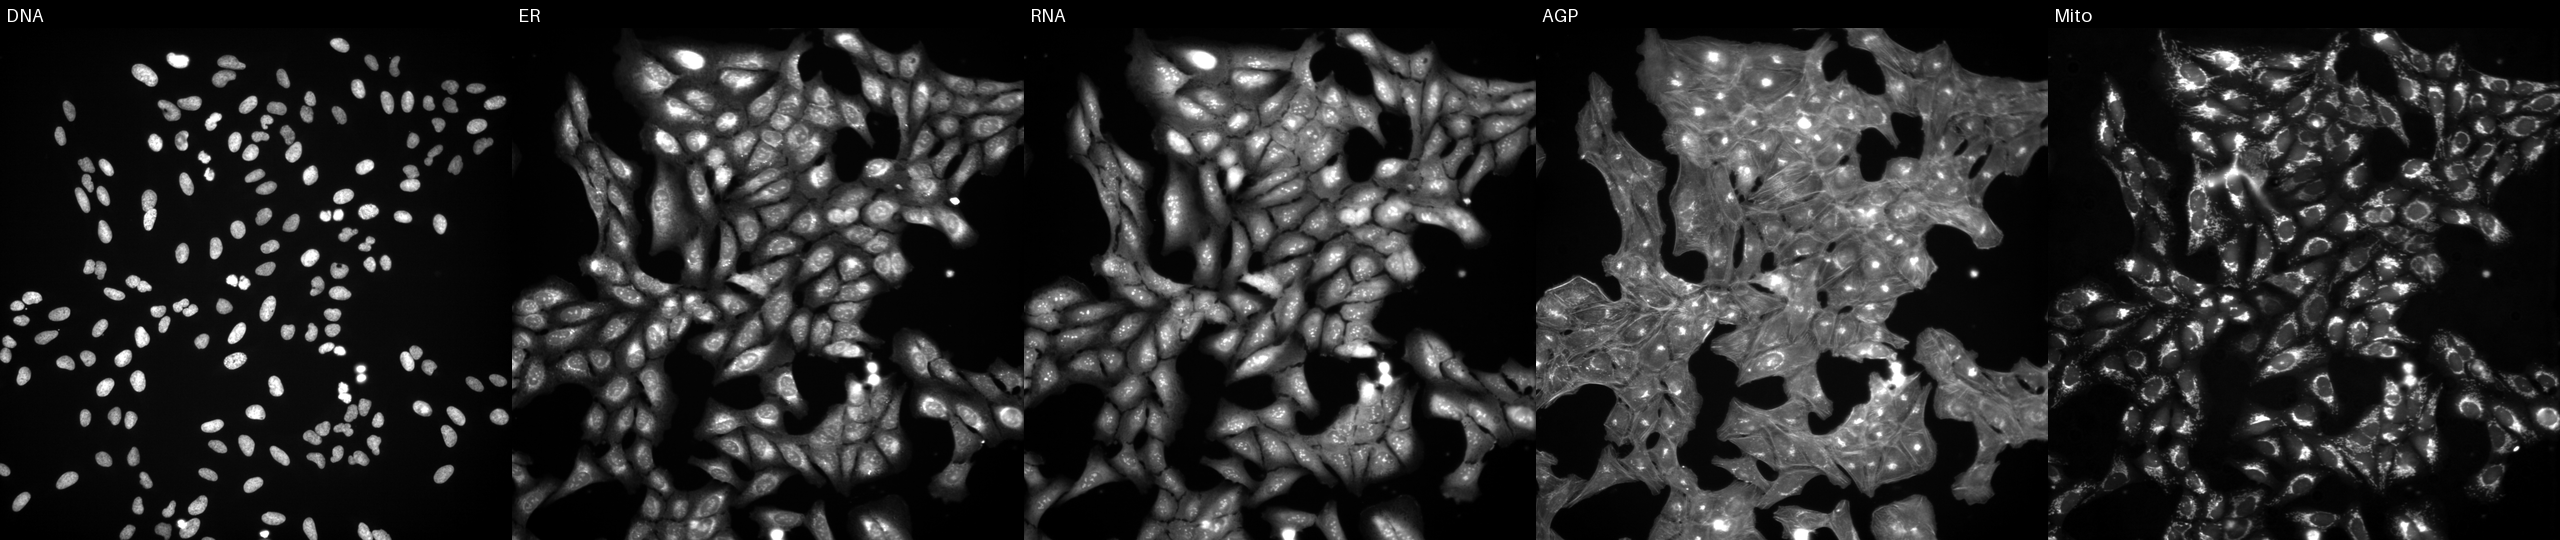
This image strip shows the five Cell Painting channels for a single field of U2OS cells treated with a small-molecule compound. From left to right: Hoechst 33342, concanavalin A, SYTO 14, phalloidin and WGA, MitoTracker. Source 3, plate JCPQC051, well G22.